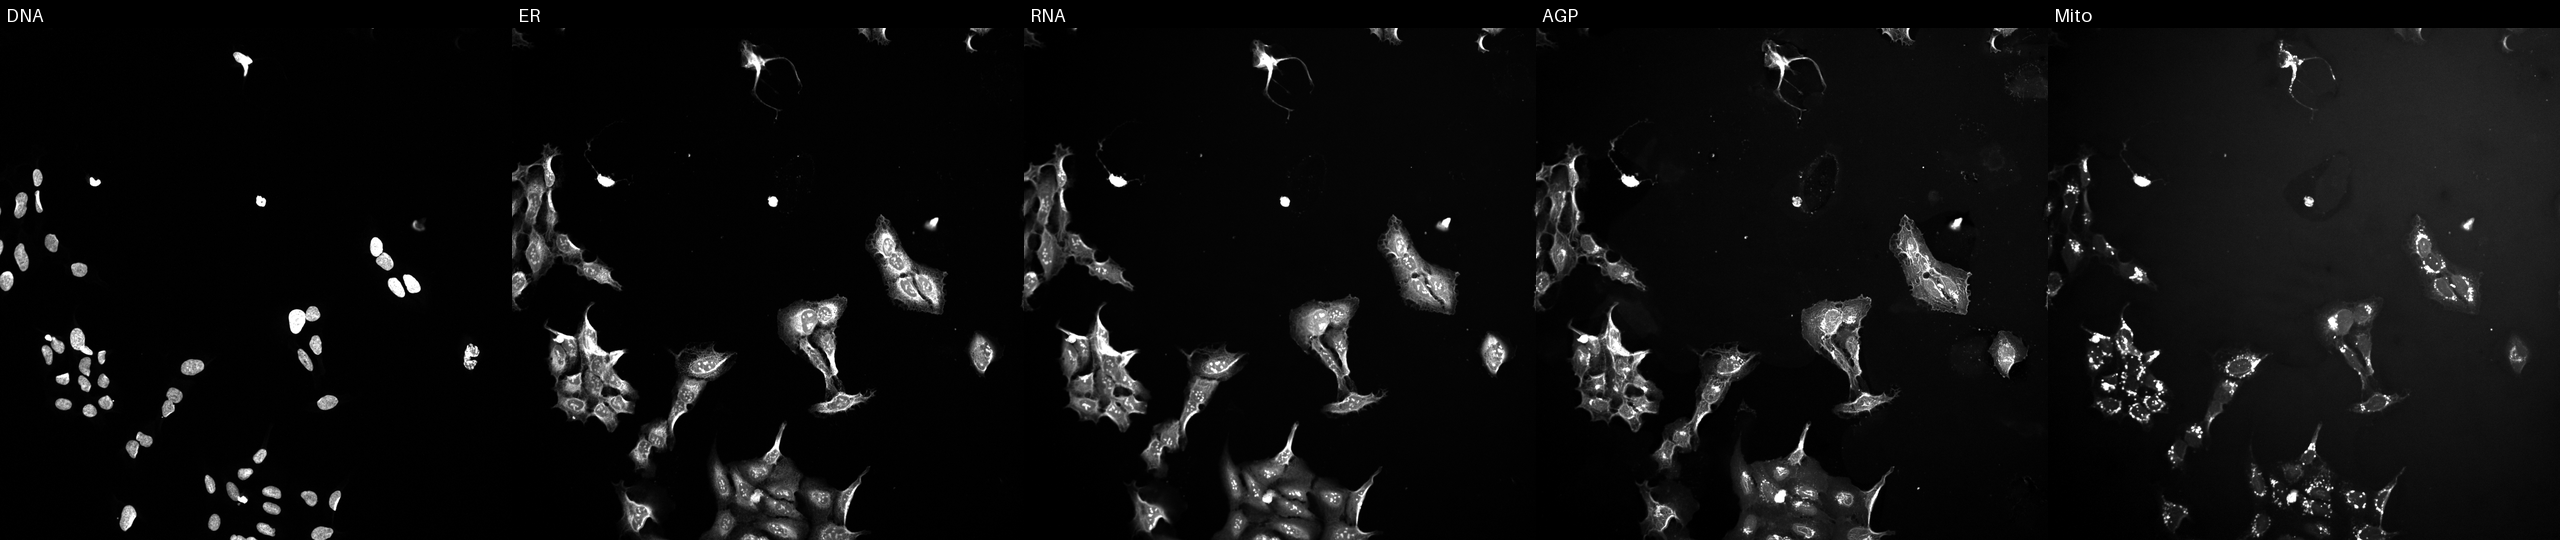
JUMP Cell Painting — TARGET2 plate. U2OS cells exposed to a small-molecule compound (InChIKey VSWDORGPIHIGNW-UHFFFAOYSA-N) [SMILES: S=C(S)N1CCCC1]. From left to right: DNA (nuclei); ER (endoplasmic reticulum); RNA (nucleoli and cytoplasmic RNA); AGP (actin cytoskeleton, Golgi, and plasma membrane); Mito (mitochondria).